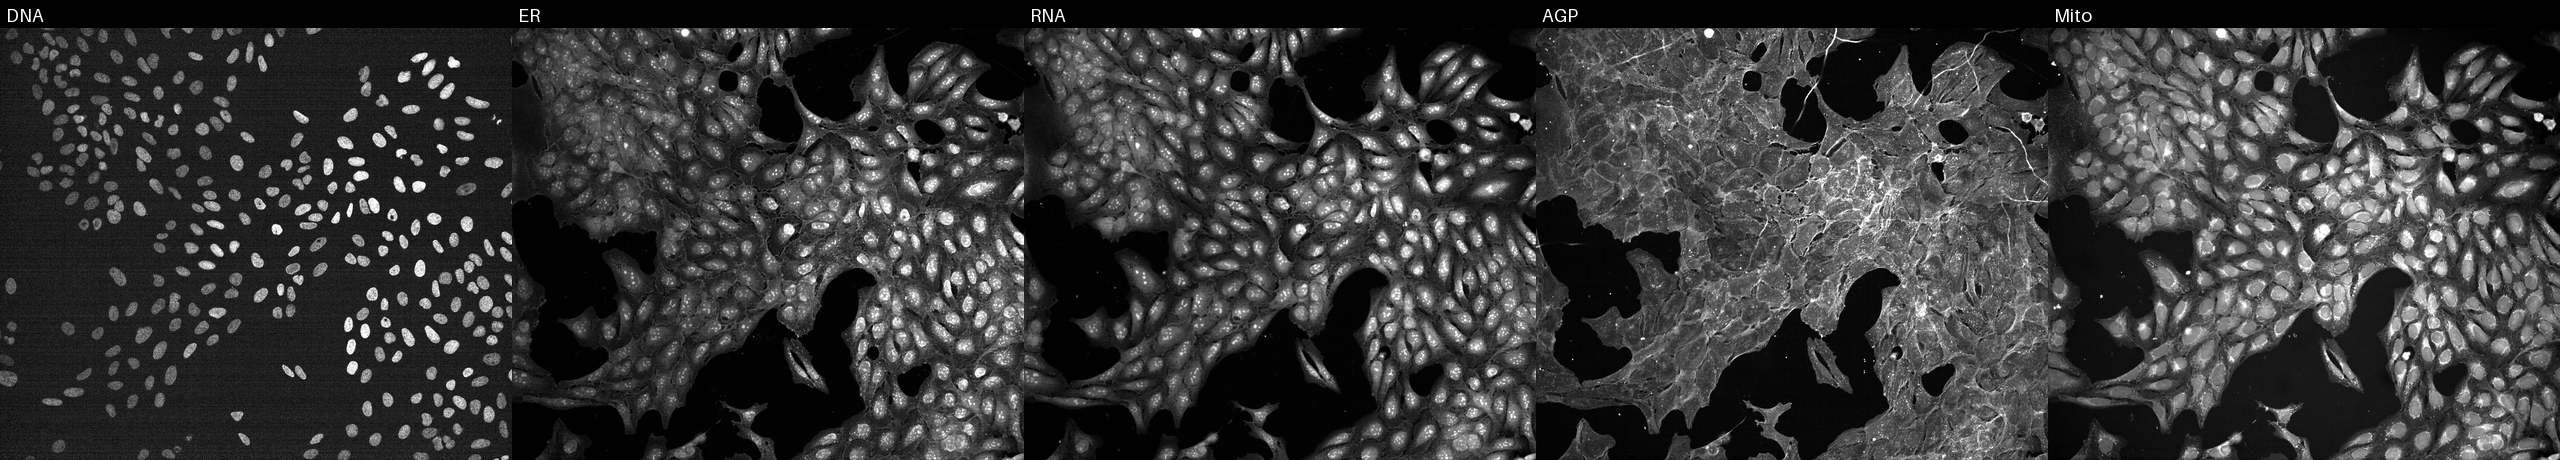
Five-channel Cell Painting image of U2OS cells treated with a small-molecule compound (InChIKey KBPLFHHGFOOTCA-UHFFFAOYSA-N) [SMILES: CCCCCCCCO] (JUMP id JCP2022_043547). The five panels, left to right, show Hoechst 33342, concanavalin A, SYTO 14, phalloidin and WGA, MitoTracker.